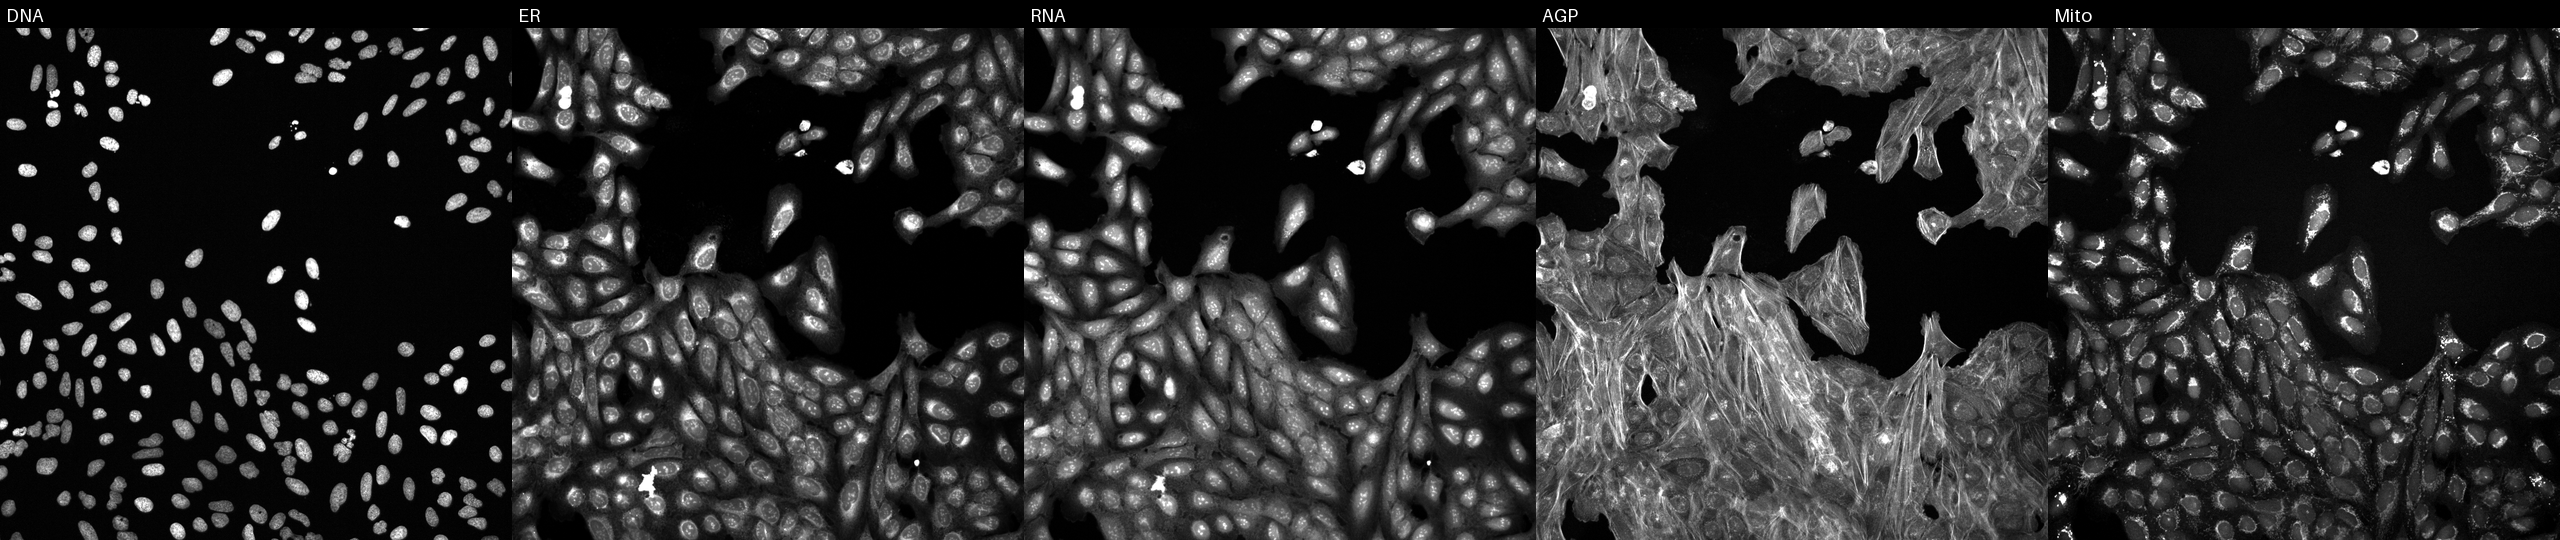
This image strip shows the five Cell Painting channels for a single field of U2OS cells treated with a small-molecule compound. Panels show, left to right, DNA (nuclei); ER (endoplasmic reticulum); RNA (nucleoli and cytoplasmic RNA); AGP (actin cytoskeleton, Golgi, and plasma membrane); Mito (mitochondria). Source 6, plate 110000293081, well O17.